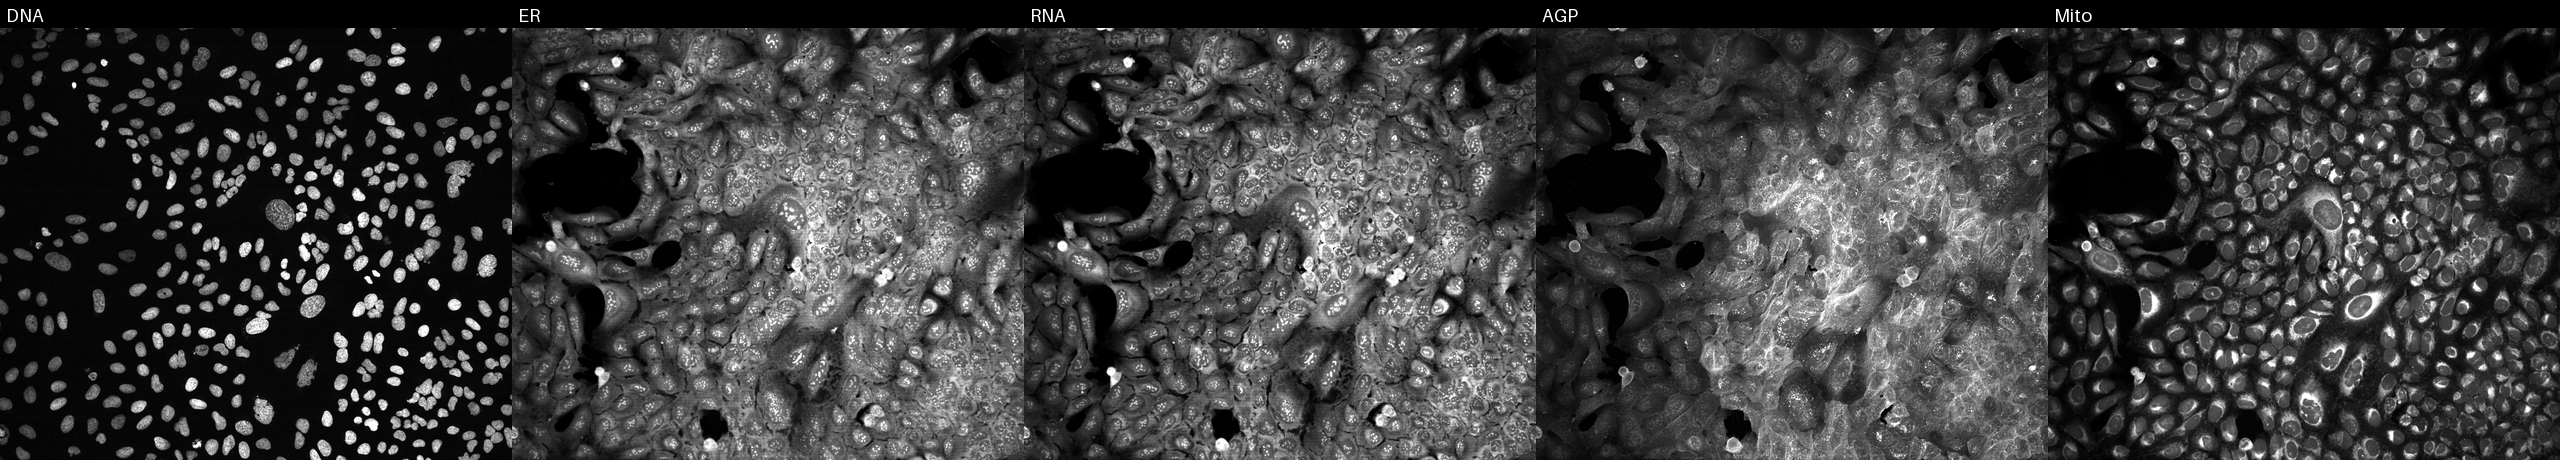
This image strip shows the five Cell Painting channels for a single field of U2OS cells CRISPR-edited to disrupt CREB3L4. Panels show, left to right, DNA (nuclei); ER (endoplasmic reticulum); RNA (nucleoli and cytoplasmic RNA); AGP (actin cytoskeleton, Golgi, and plasma membrane); Mito (mitochondria). Source 13, plate CP-CC9-R6-19, well J20.